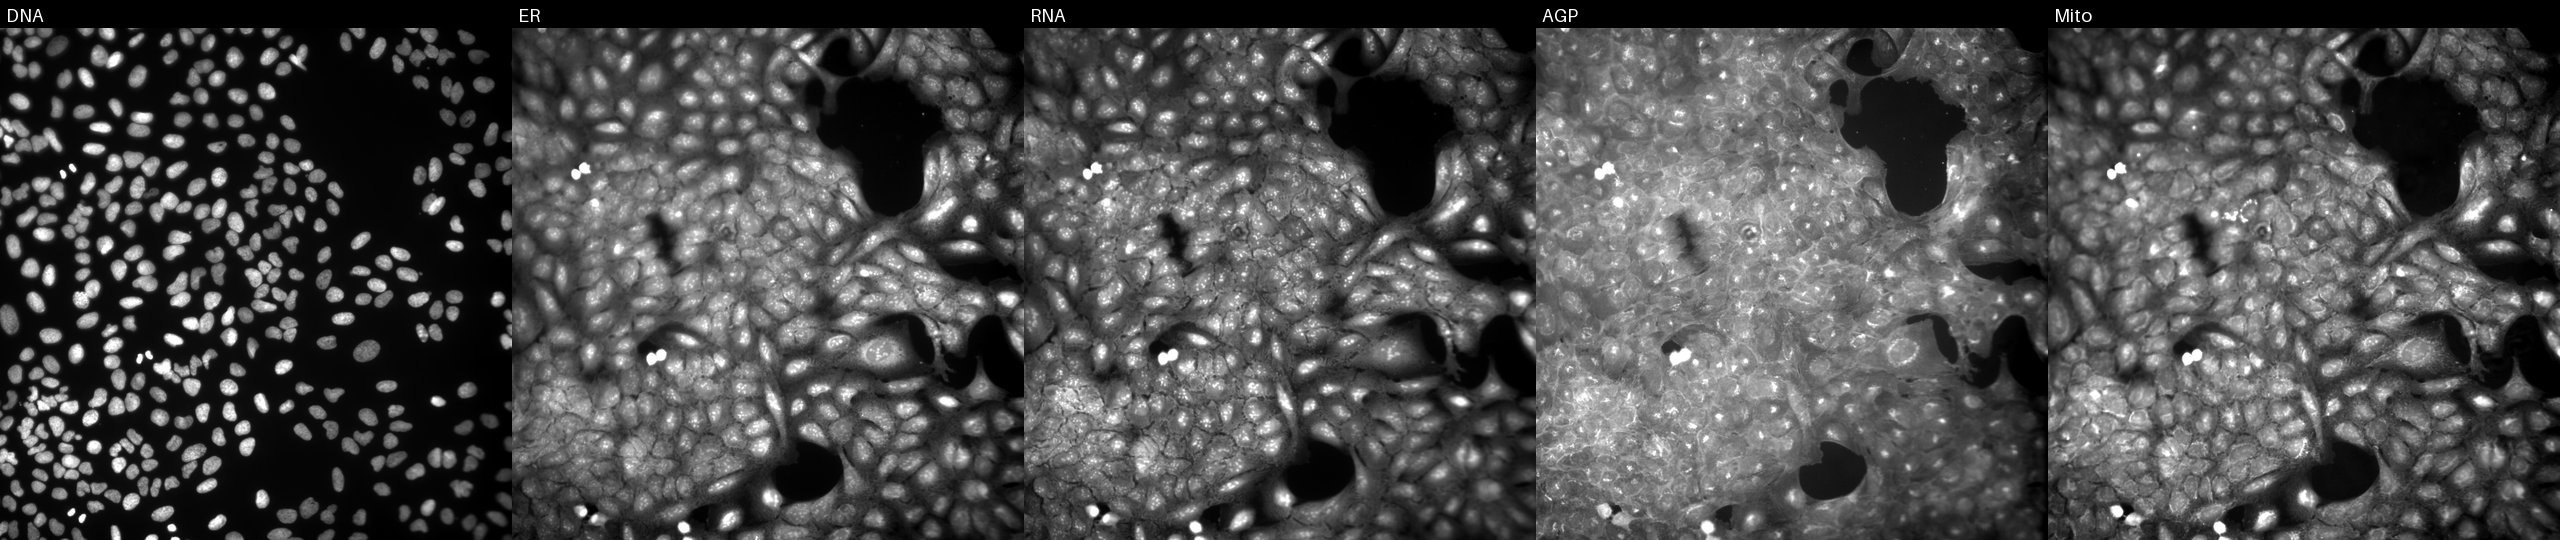
JUMP Cell Painting — COMPOUND plate. U2OS cells perturbed with a small-molecule compound (InChIKey RUKJBMKLUDSRCX-UHFFFAOYSA-N). From left to right: DNA, ER, RNA, AGP, and Mito. Source 9, plate GR00003381, well Y46.